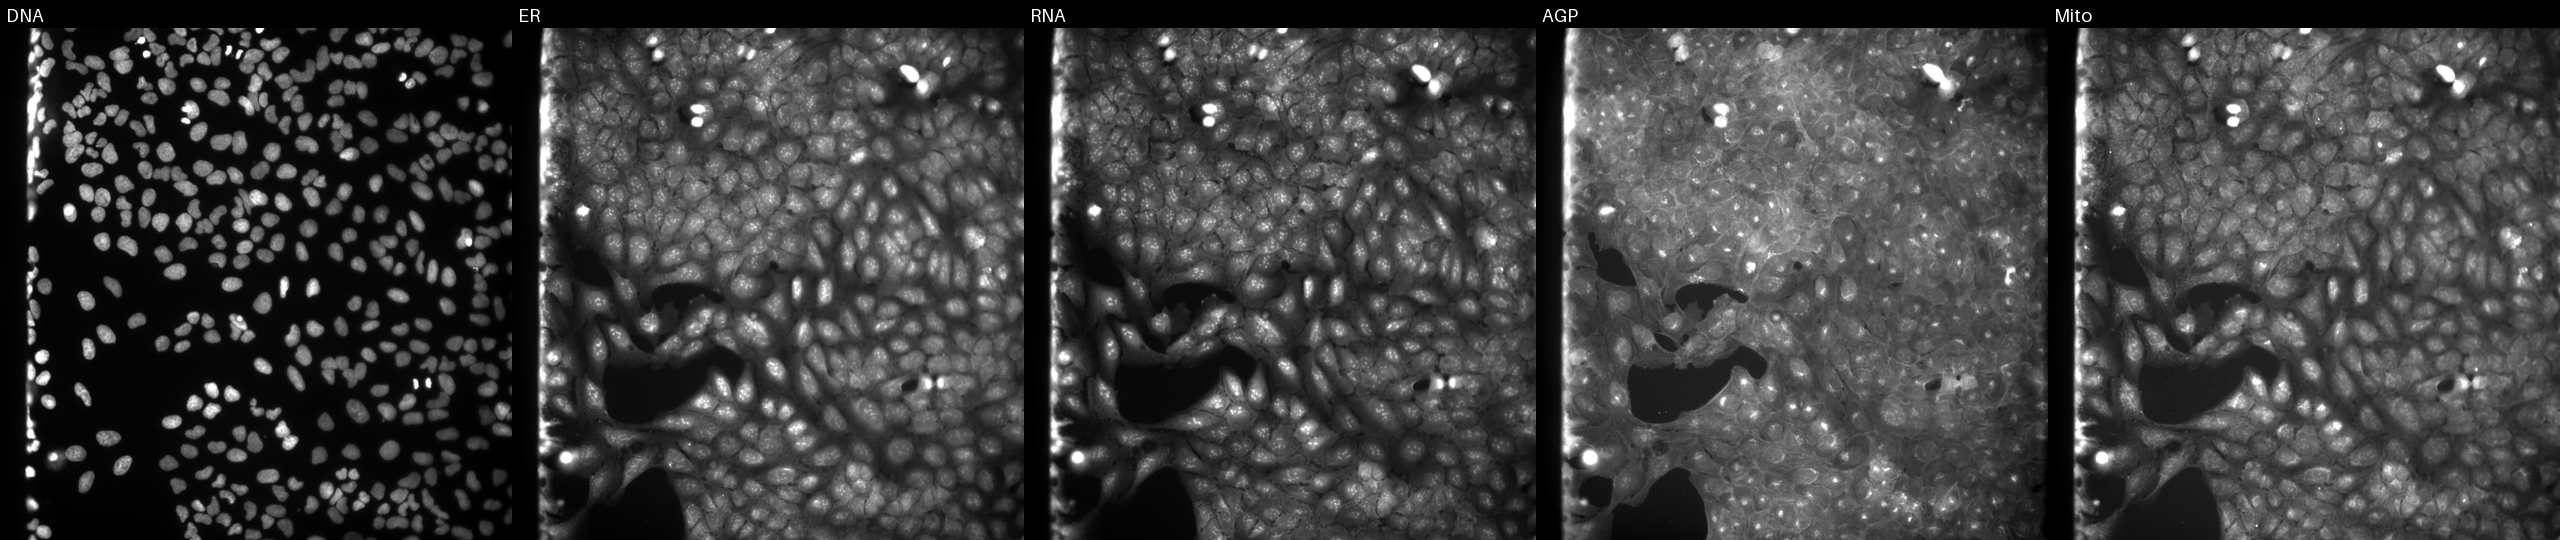
This image strip shows the five Cell Painting channels for a single field of U2OS cells perturbed with a small-molecule compound (JUMP id JCP2022_075601). Channels (left→right): DNA (nuclei); ER (endoplasmic reticulum); RNA (nucleoli and cytoplasmic RNA); AGP (actin cytoskeleton, Golgi, and plasma membrane); Mito (mitochondria).